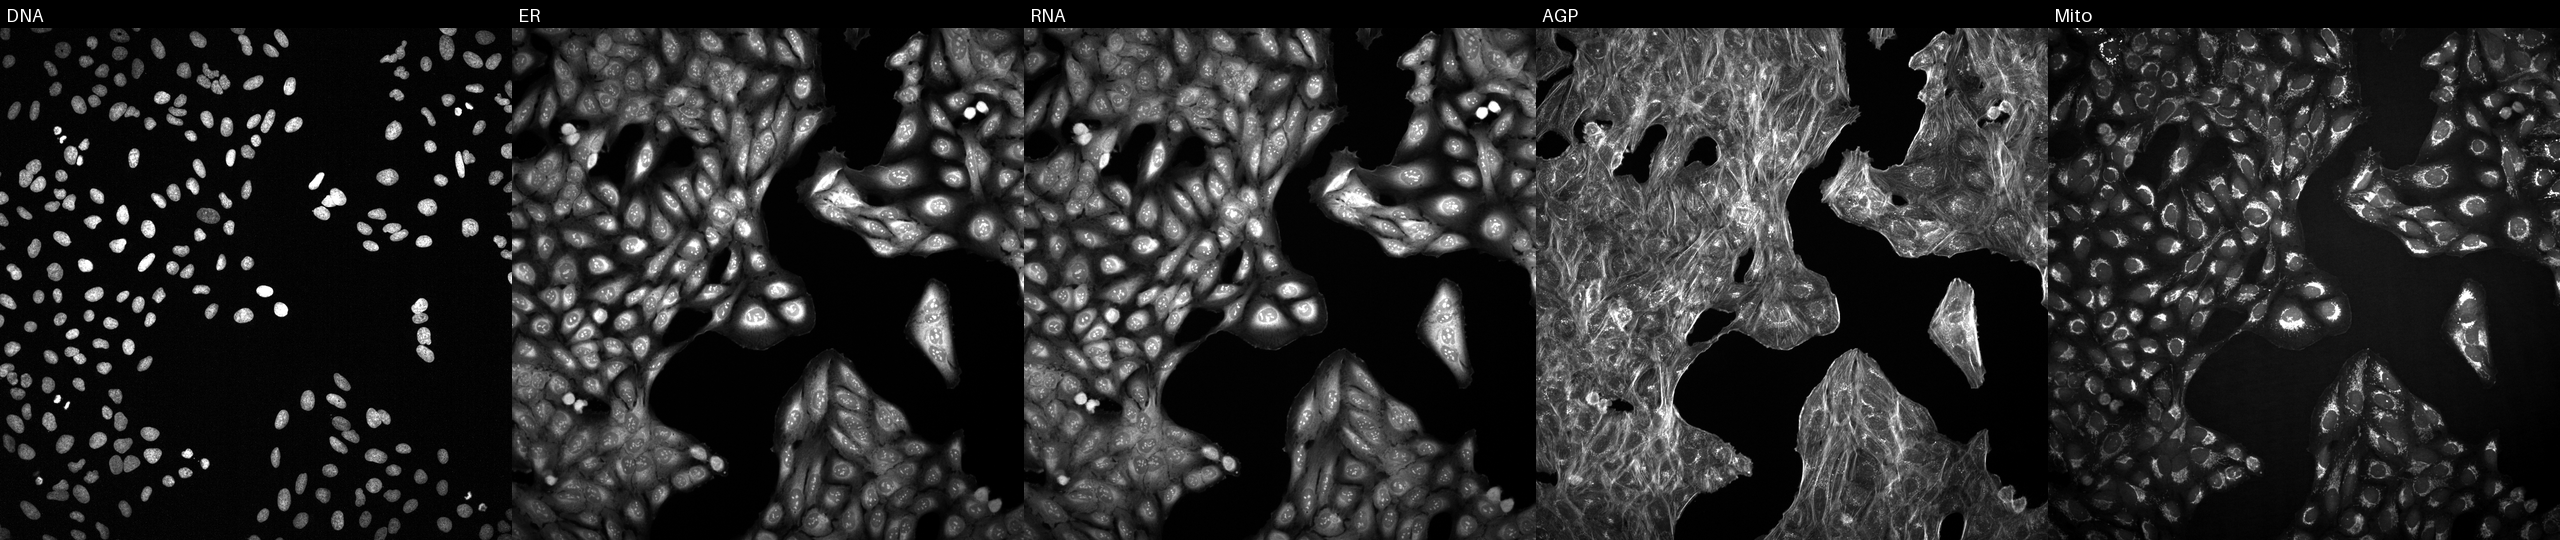
Five-channel Cell Painting image of U2OS cells treated with DMSO vehicle only (negative control) (JUMP id JCP2022_033924). Panels show, left to right, Hoechst 33342, concanavalin A, SYTO 14, phalloidin and WGA, MitoTracker.